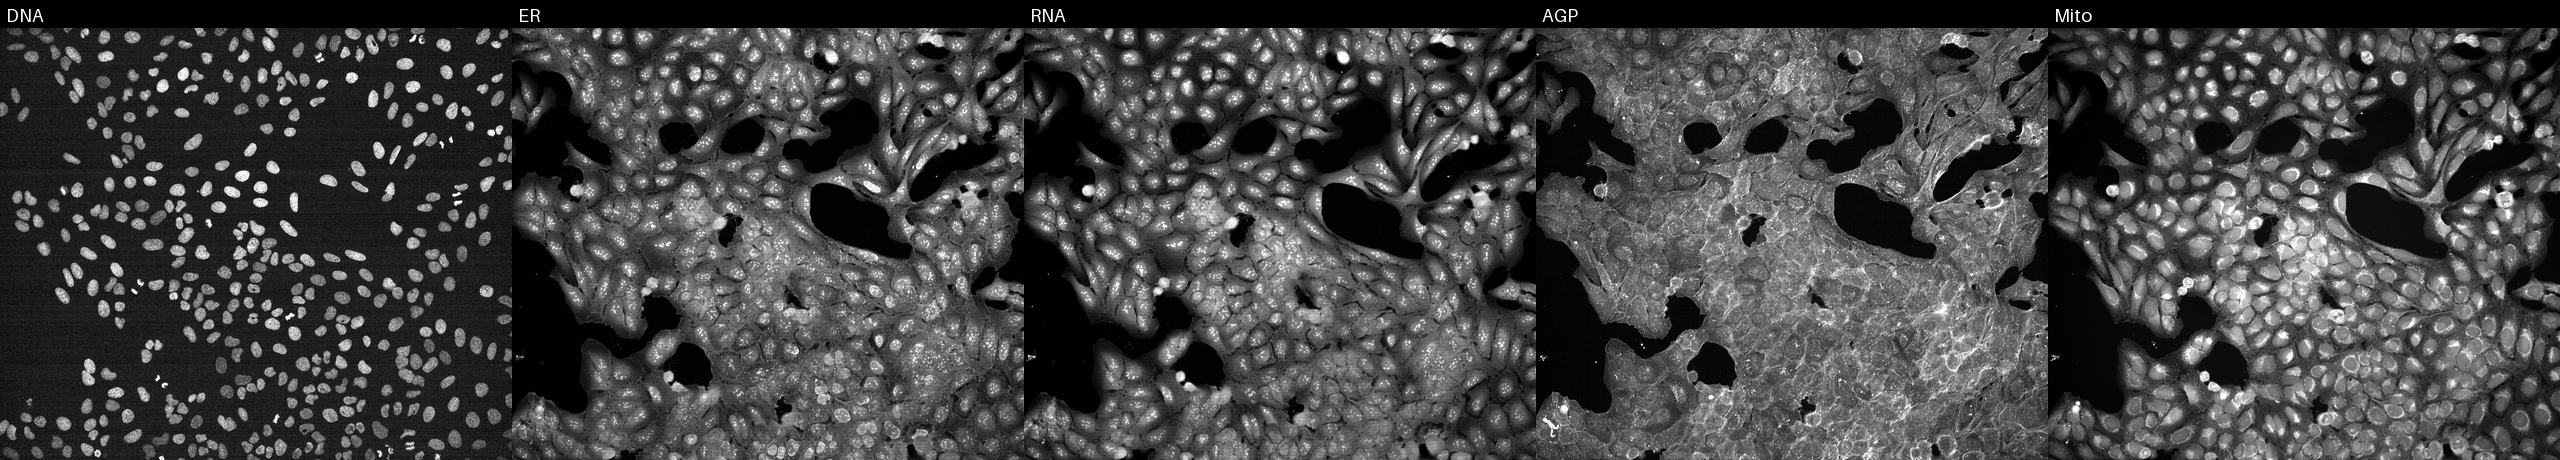
JUMP Cell Painting — TARGET2 plate. U2OS cells exposed to a small-molecule compound (InChIKey JDKKNQACNITFEA-UHFFFAOYSA-N) (JUMP id JCP2022_039047). From left to right: DNA (nuclei); ER (endoplasmic reticulum); RNA (nucleoli and cytoplasmic RNA); AGP (actin cytoskeleton, Golgi, and plasma membrane); Mito (mitochondria).